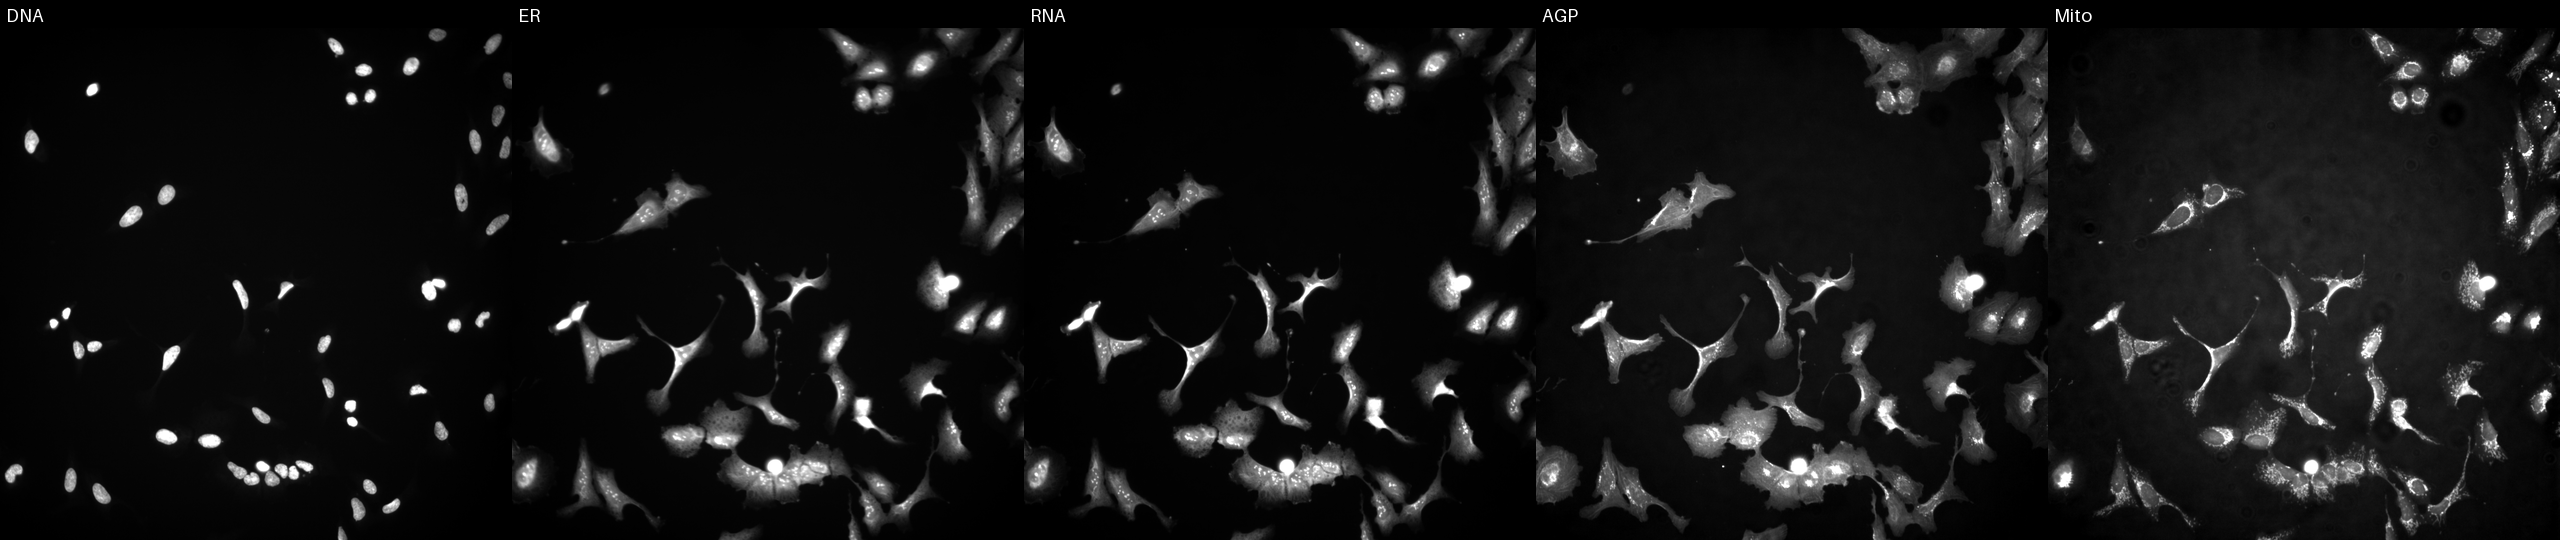
Channels (left→right): DNA, ER, RNA, AGP, and Mito. U2OS osteosarcoma cells with ZMYND19 overexpressed (ORF) (JUMP id JCP2022_908798). Cell Painting assay, JUMP-CP dataset.